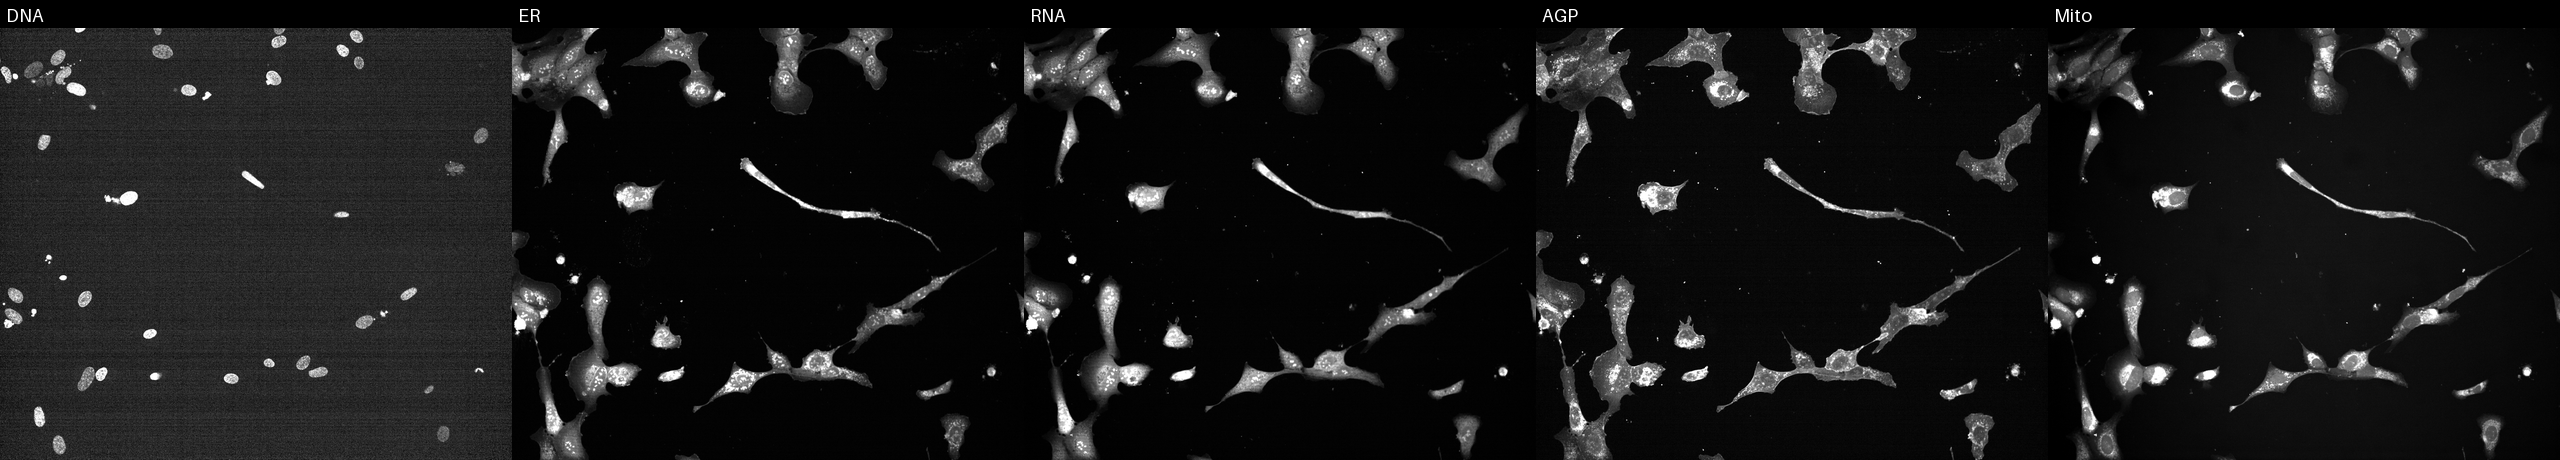
This image strip shows the five Cell Painting channels for a single field of U2OS cells perturbed with a small-molecule compound. Channels (left→right): DNA, ER, RNA, AGP, and Mito.